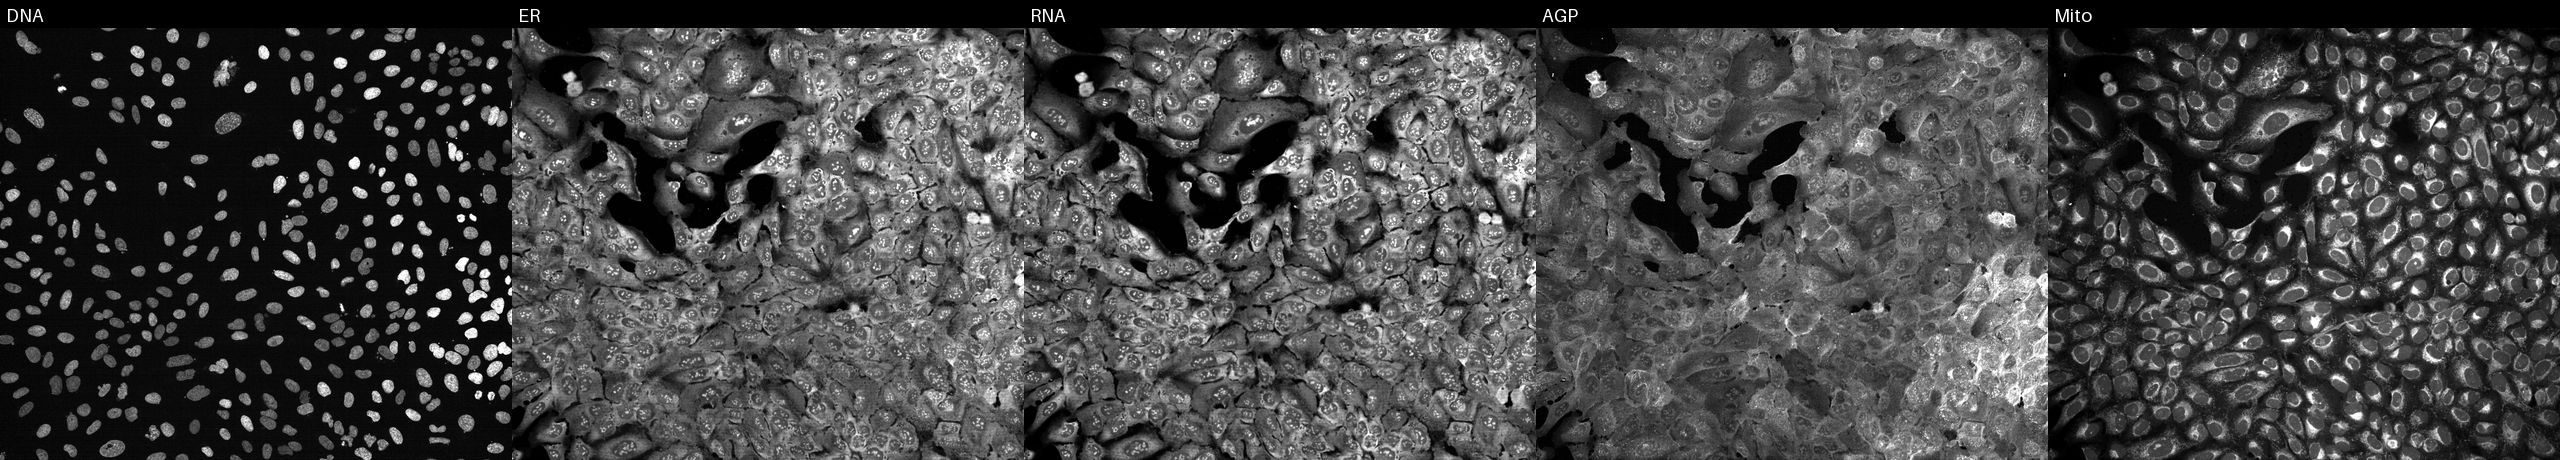
The five panels, left to right, show DNA (nuclei); ER (endoplasmic reticulum); RNA (nucleoli and cytoplasmic RNA); AGP (actin cytoskeleton, Golgi, and plasma membrane); Mito (mitochondria). U2OS osteosarcoma cells following CRISPR knockout of IQGAP1. Cell Painting assay, JUMP-CP dataset.